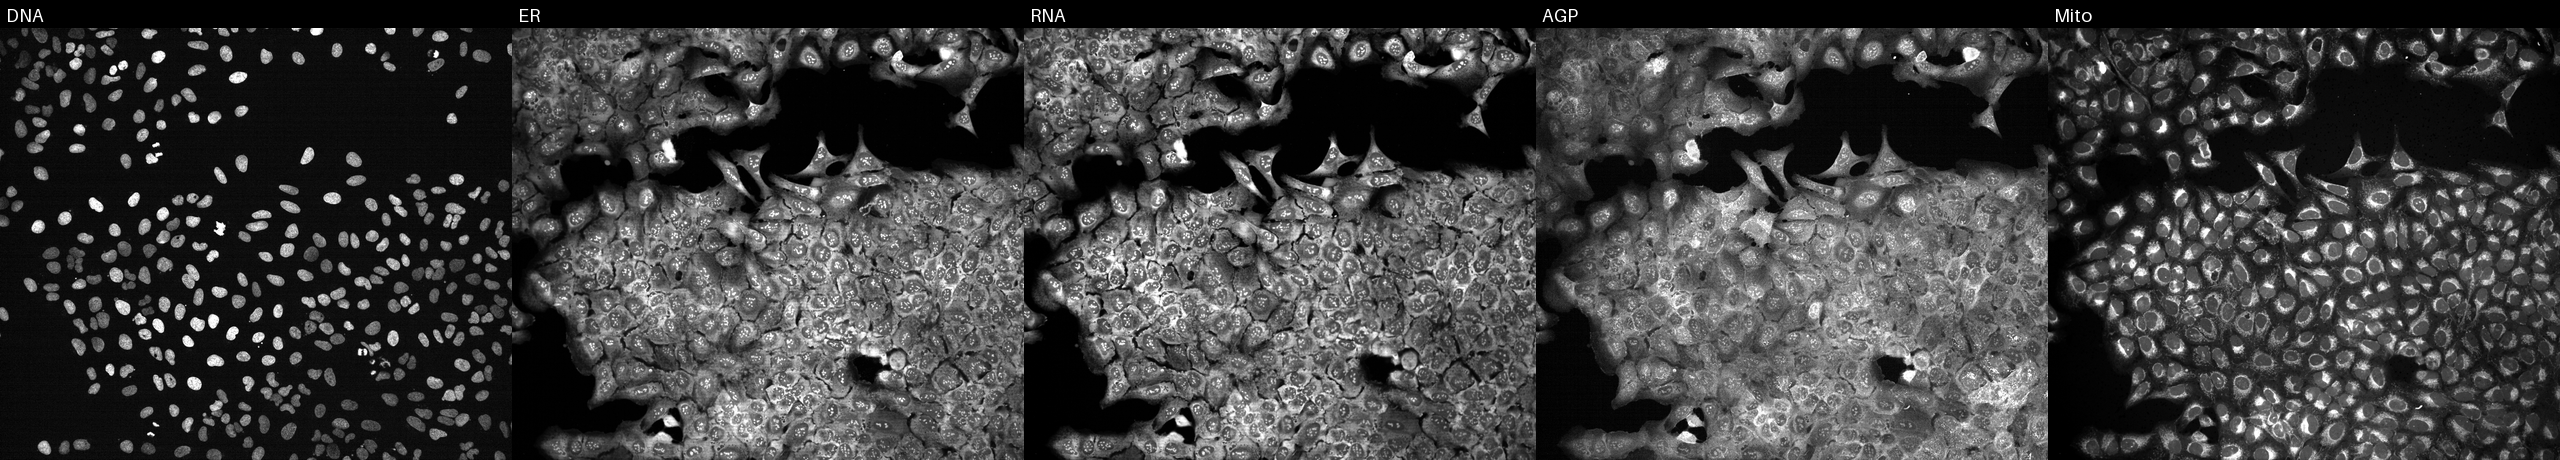
This image strip shows the five Cell Painting channels for a single field of U2OS cells with RAC2 knocked out by CRISPR (JUMP id JCP2022_805797). Panels show, left to right, DNA (nuclei); ER (endoplasmic reticulum); RNA (nucleoli and cytoplasmic RNA); AGP (actin cytoskeleton, Golgi, and plasma membrane); Mito (mitochondria).